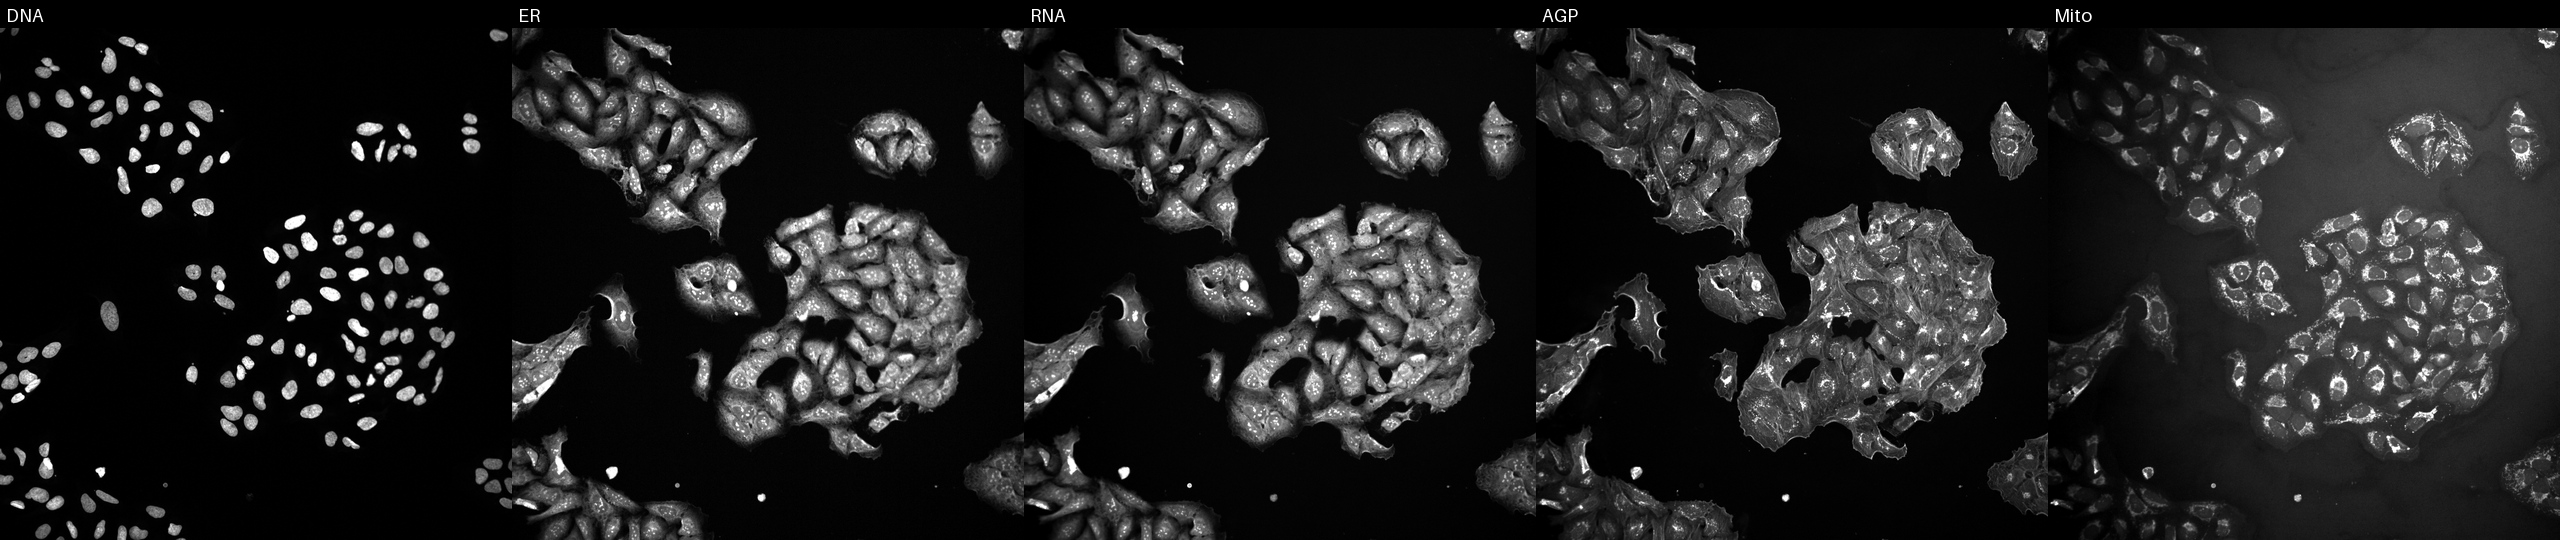
This image strip shows the five Cell Painting channels for a single field of U2OS cells exposed to the positive-control compound NVS-PAK1-1 (JUMP id JCP2022_064022). The five panels, left to right, show DNA (nuclei); ER (endoplasmic reticulum); RNA (nucleoli and cytoplasmic RNA); AGP (actin cytoskeleton, Golgi, and plasma membrane); Mito (mitochondria). Source 10, plate Dest210531-152149, well J24.